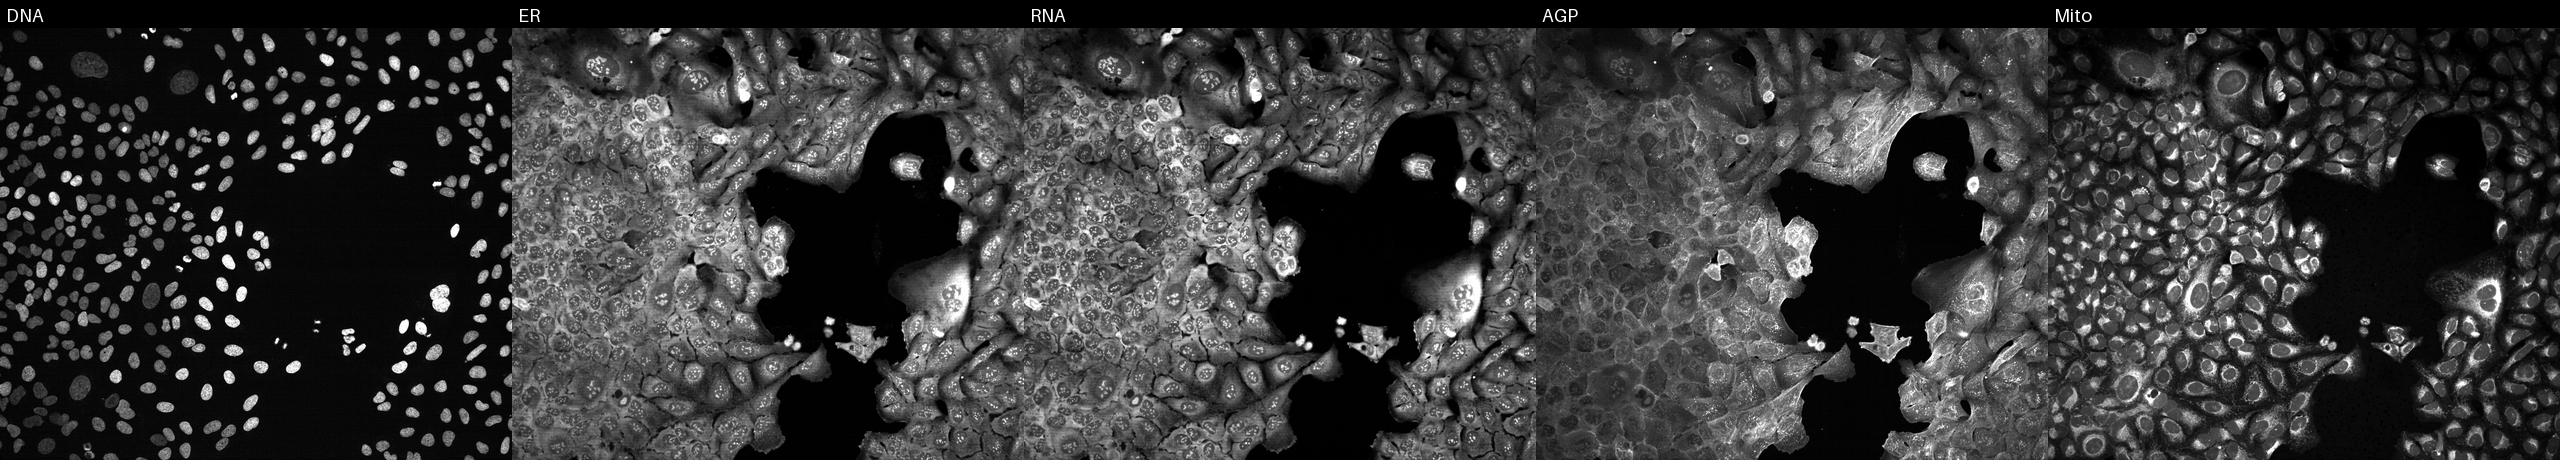
The five panels, left to right, show DNA (nuclei); ER (endoplasmic reticulum); RNA (nucleoli and cytoplasmic RNA); AGP (actin cytoskeleton, Golgi, and plasma membrane); Mito (mitochondria). U2OS osteosarcoma cells following CRISPR knockout of PHEX (JUMP id JCP2022_805094). Cell Painting assay, JUMP-CP dataset. Source 13, plate CP-CC9-R6-19, well O13.